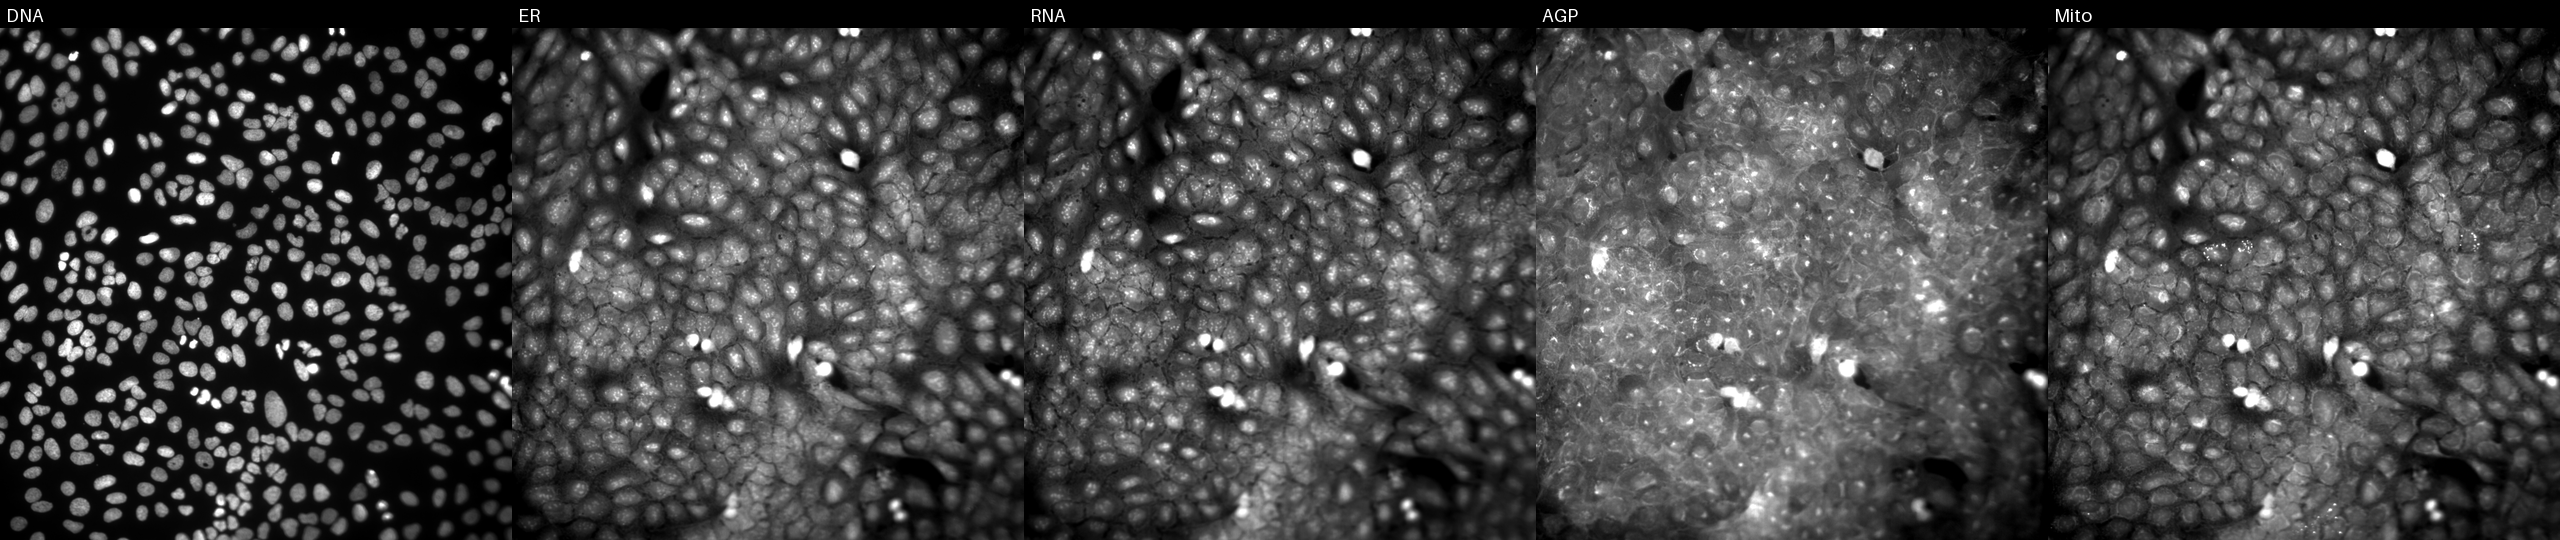
Five-channel Cell Painting image of U2OS cells exposed to a small-molecule compound (InChIKey NIUWDHSGBWOJQS-UHFFFAOYSA-N) [SMILES: COc1ccc(C2CC(c3ccccc3)=NN2S(=O)(=O)c2ccccc2)cc1]. Panels show, left to right, DNA, ER, RNA, AGP, and Mito.